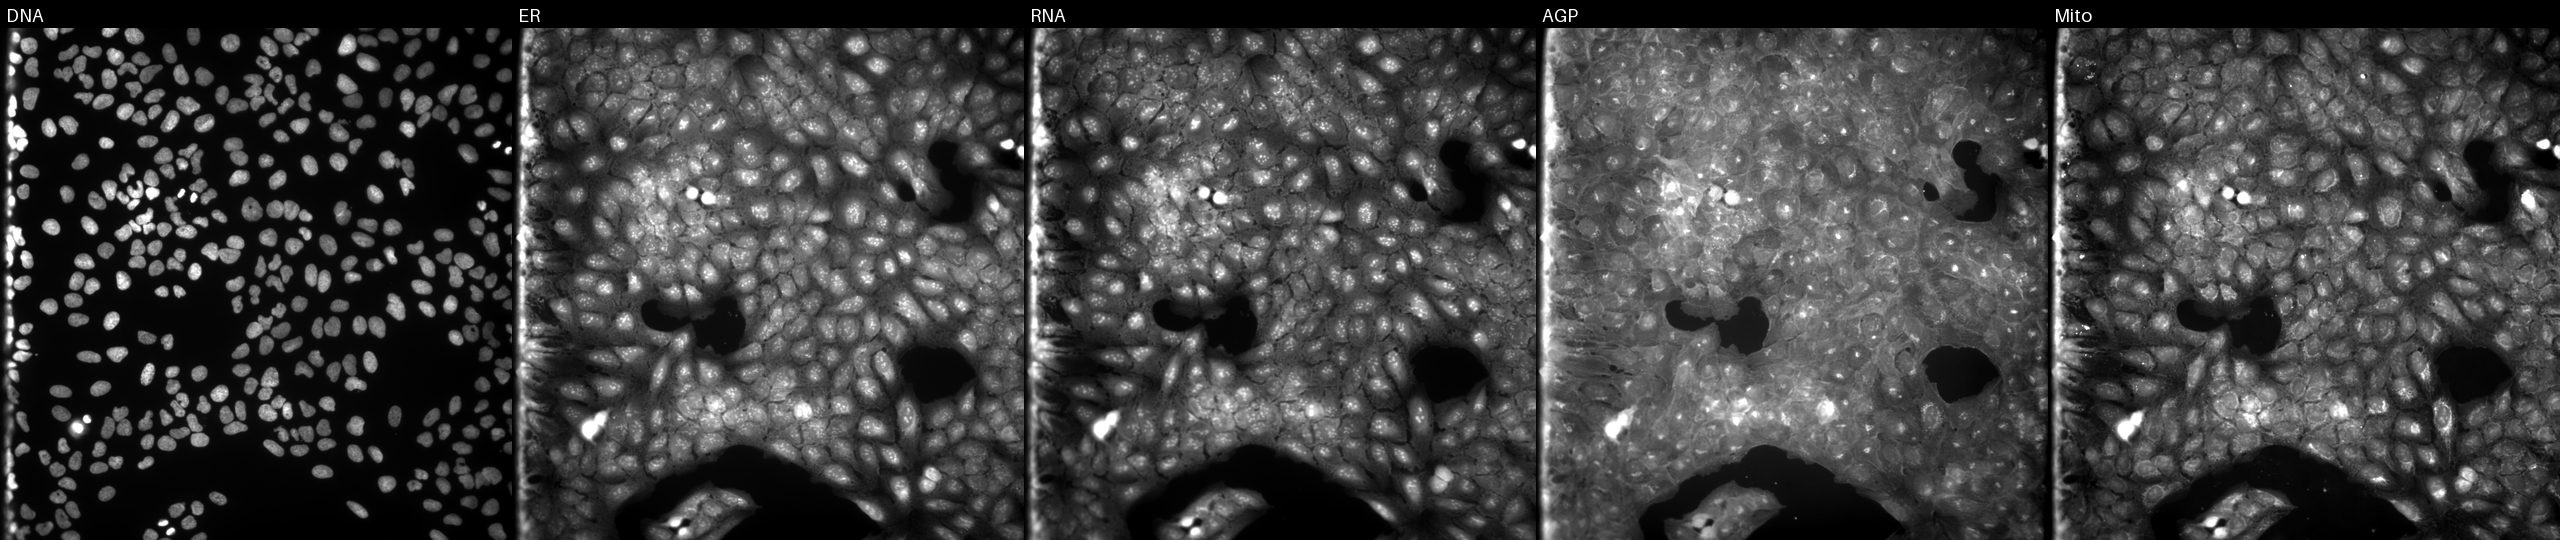
High-content fluorescence microscopy (Cell Painting). Cell line: U2OS. Perturbation: perturbed with a small-molecule compound. The five panels, left to right, show DNA, ER, RNA, AGP, and Mito. Source 9, plate GR00003382, well P12.